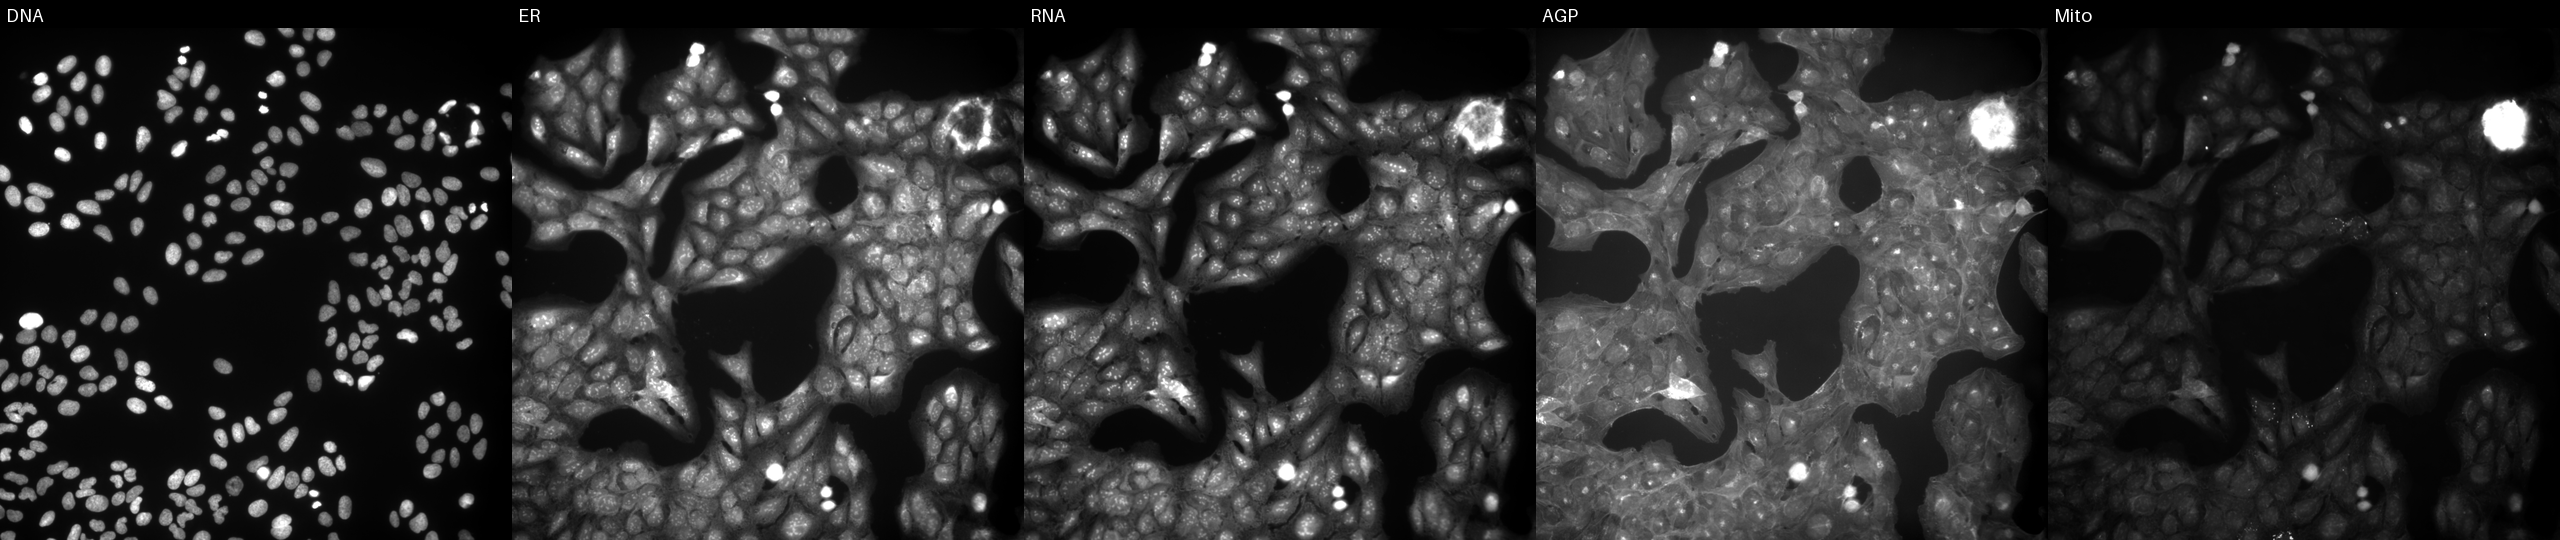
Five-channel Cell Painting image of U2OS cells treated with a small-molecule compound (InChIKey LGWCRRIXTQXAIZ-UHFFFAOYSA-N) (JUMP id JCP2022_049333). The five panels, left to right, show Hoechst 33342, concanavalin A, SYTO 14, phalloidin and WGA, MitoTracker.